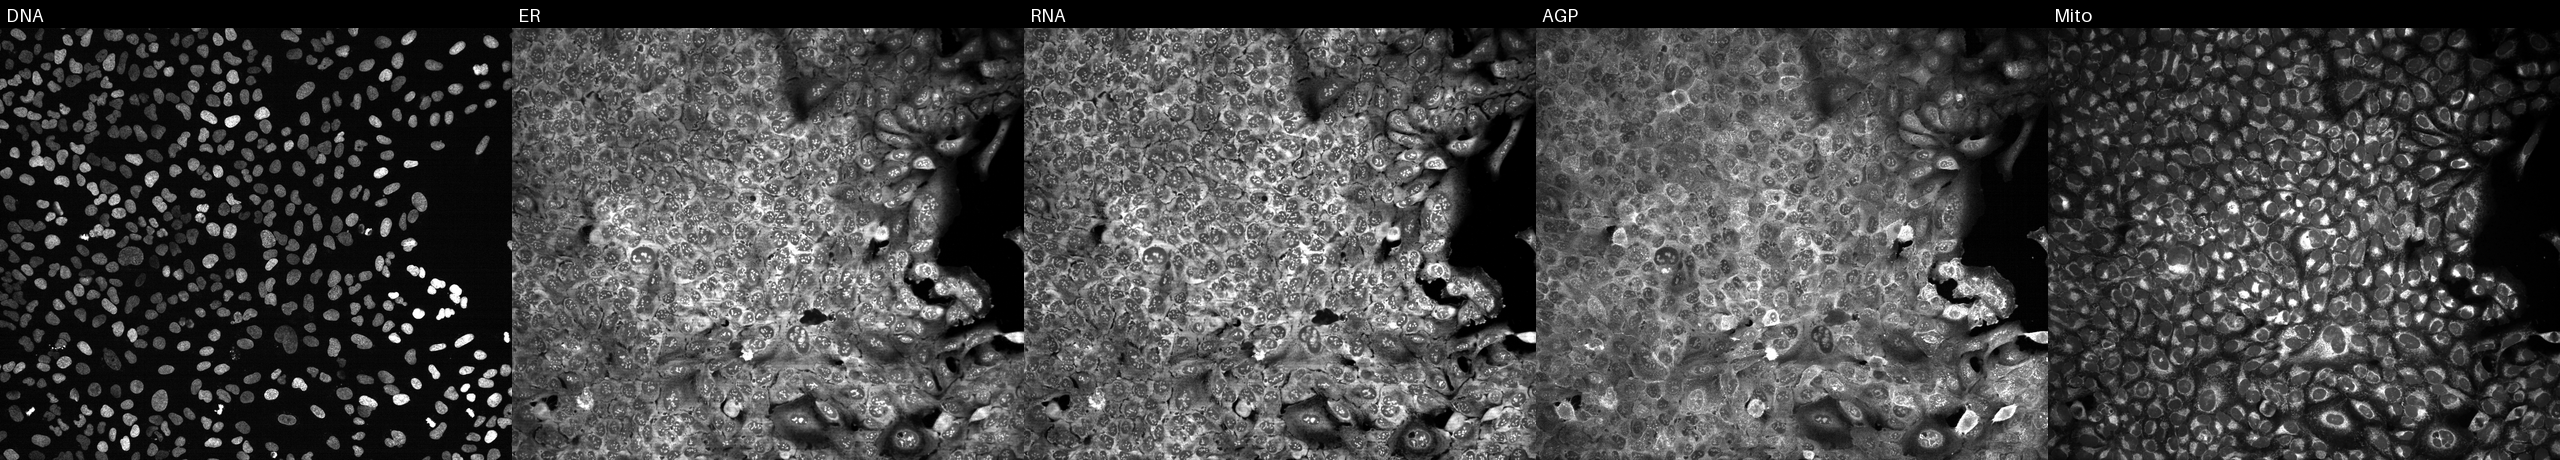
This image strip shows the five Cell Painting channels for a single field of U2OS cells with DCPS knocked out by CRISPR. Channels (left→right): DNA, ER, RNA, AGP, and Mito. Source 13, plate CP-CC9-R4-03, well H03.